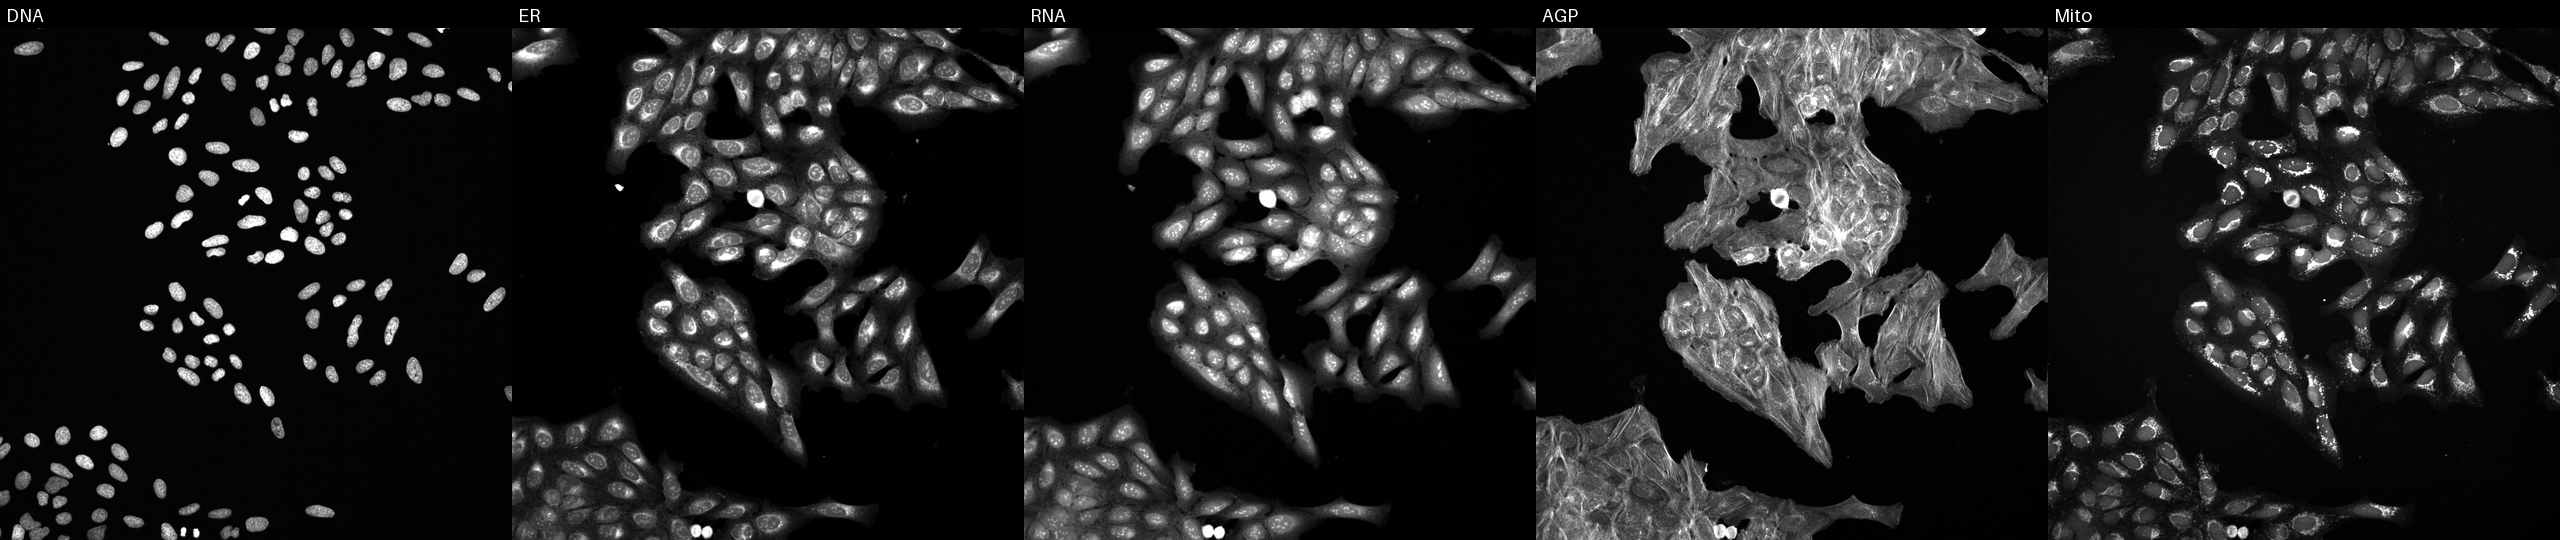
U2OS cells, Cell Painting assay, treated with a small-molecule compound (InChIKey LLIFMNUXGDHTRO-UHFFFAOYSA-N) [SMILES: Cc1noc(-c2ccc(CSCCC(=O)O)cc2)c1NC(=O)OC(C)c1ccccc1Cl] (JUMP id JCP2022_050162). Channels (left→right): DNA, ER, RNA, AGP, and Mito. Each panel is percentile-stretched 16-bit fluorescence.